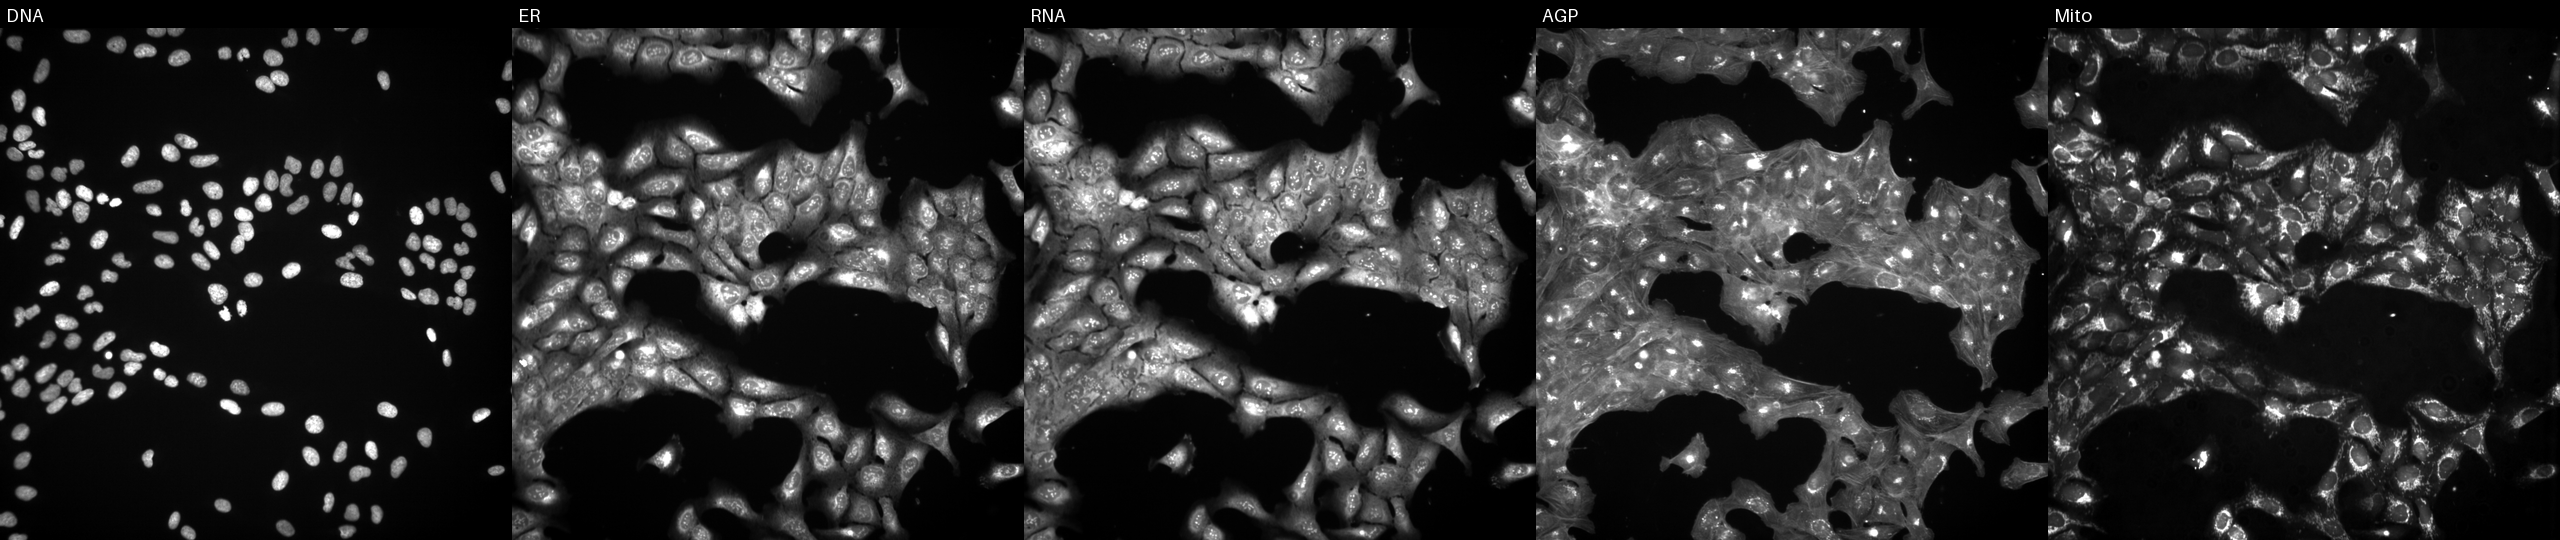
Five-channel Cell Painting image of U2OS cells exposed to a small-molecule compound (JUMP id JCP2022_029186). Panels show, left to right, Hoechst 33342, concanavalin A, SYTO 14, phalloidin and WGA, MitoTracker.